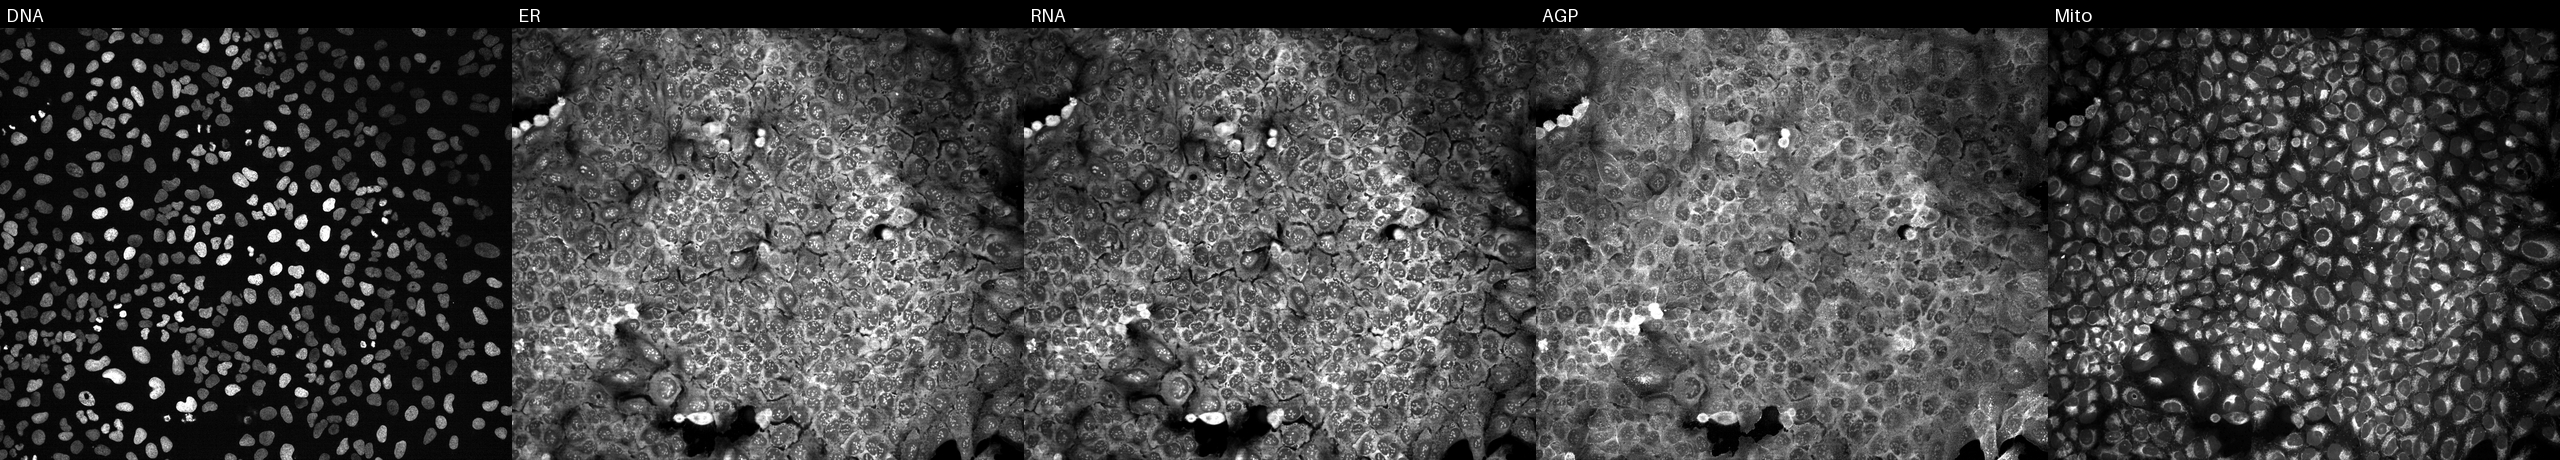
U2OS cells, Cell Painting assay, following CRISPR knockout of SCLY. Panels show, left to right, DNA (nuclei); ER (endoplasmic reticulum); RNA (nucleoli and cytoplasmic RNA); AGP (actin cytoskeleton, Golgi, and plasma membrane); Mito (mitochondria). Each panel is percentile-stretched 16-bit fluorescence. Source 13, plate CP-CC9-R3-02, well G16.